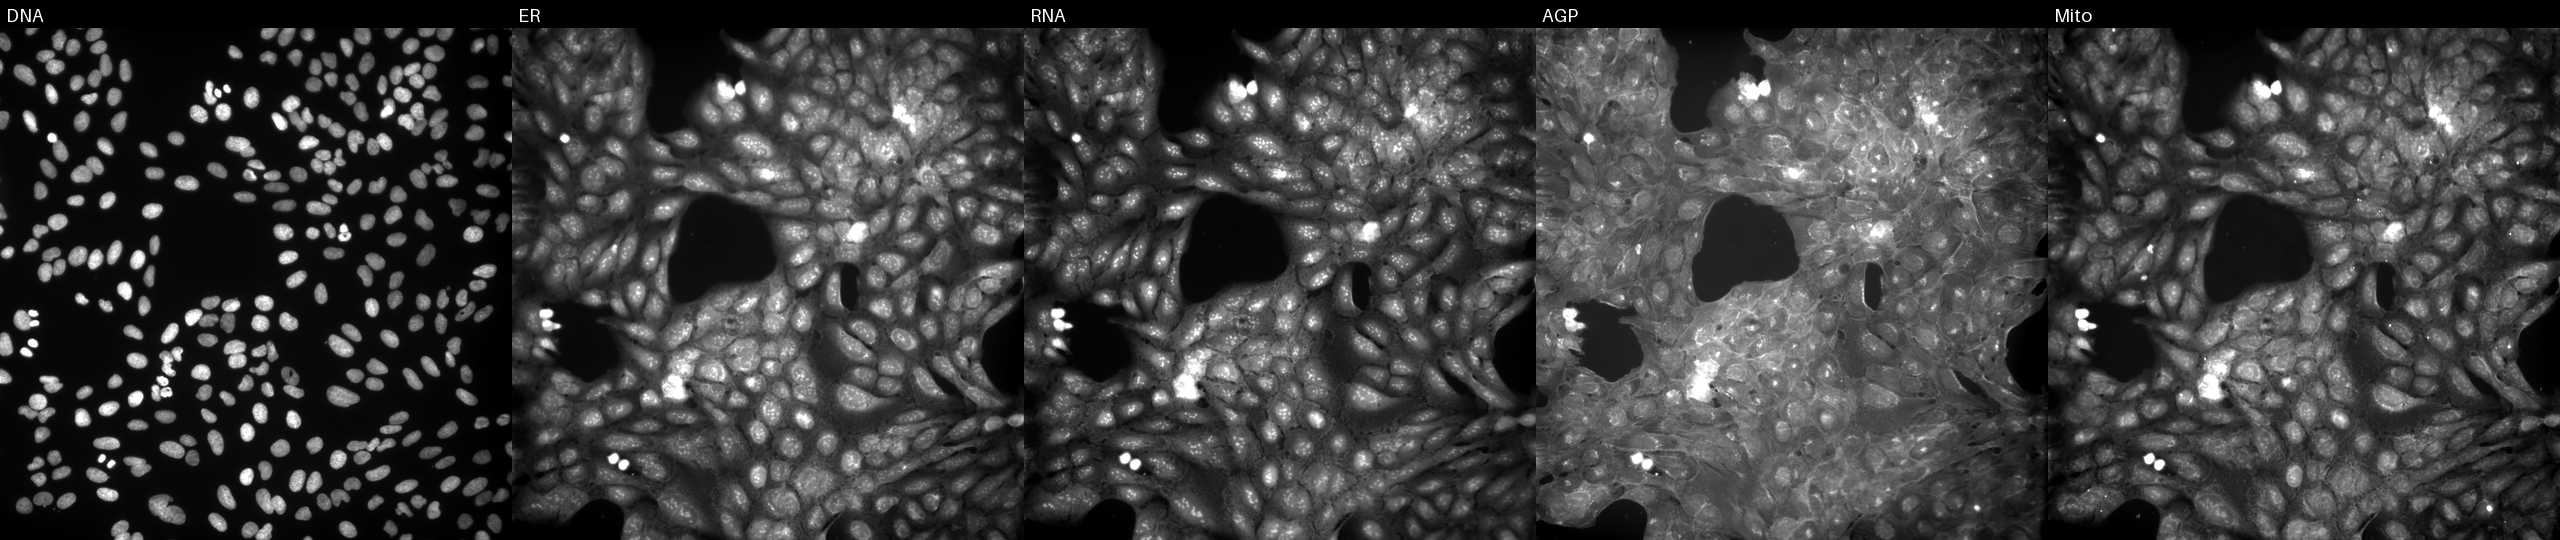
High-content fluorescence microscopy (Cell Painting). Cell line: U2OS. Perturbation: treated with a small-molecule compound. From left to right: Hoechst 33342, concanavalin A, SYTO 14, phalloidin and WGA, MitoTracker. Source 9, plate GR00003381, well A31.